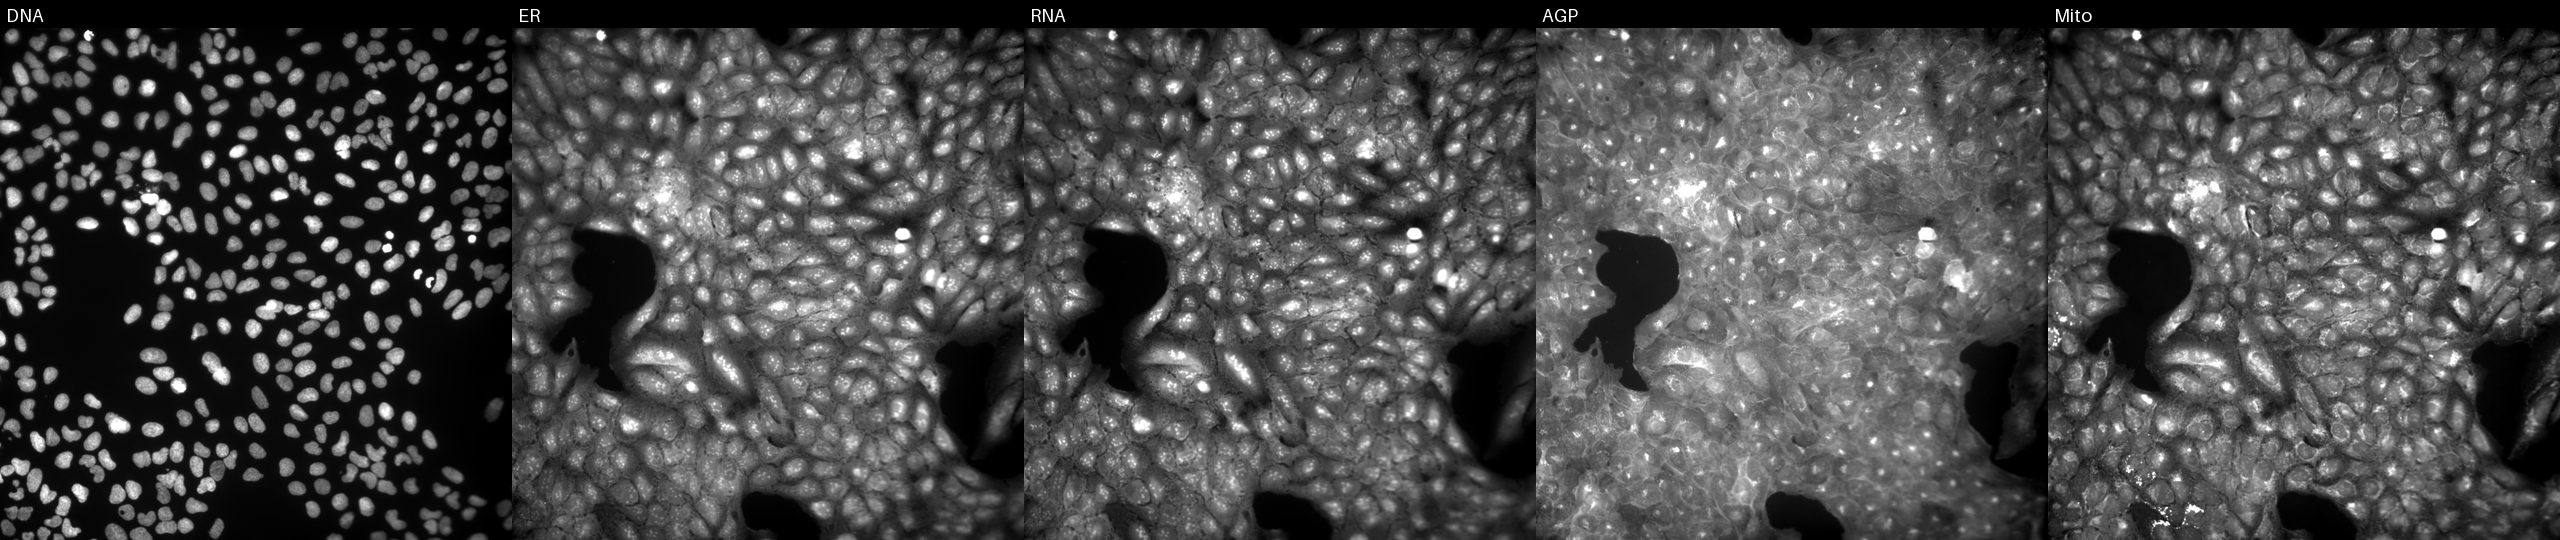
Five-channel Cell Painting image of U2OS cells exposed to a small-molecule compound (InChIKey IRGLIKJNXJNKEA-UHFFFAOYSA-N). The five panels, left to right, show DNA (nuclei); ER (endoplasmic reticulum); RNA (nucleoli and cytoplasmic RNA); AGP (actin cytoskeleton, Golgi, and plasma membrane); Mito (mitochondria).